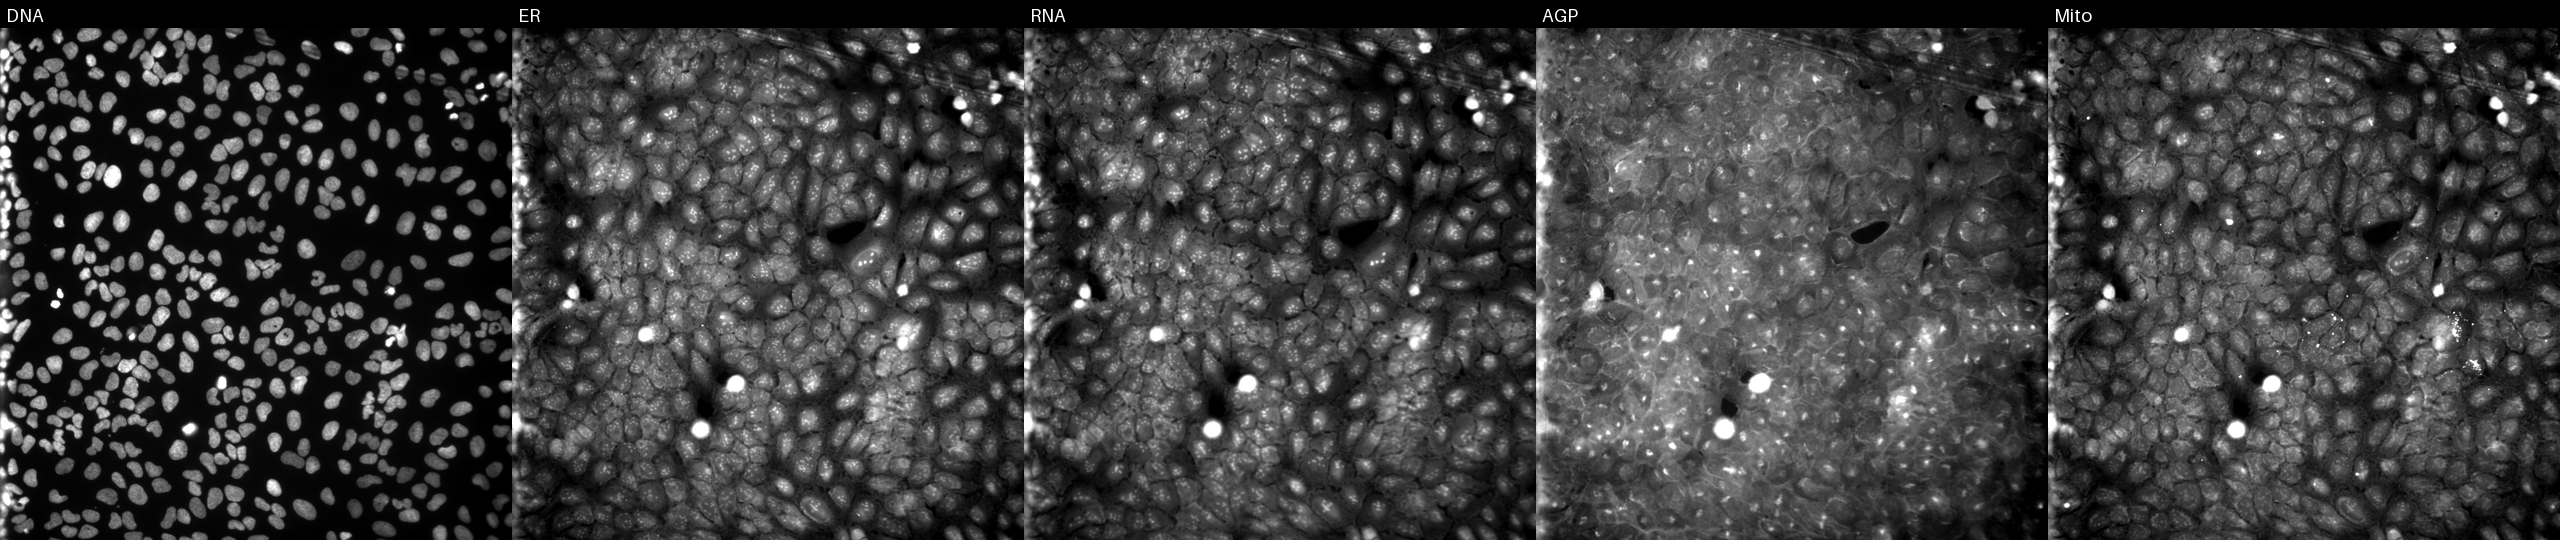
Five-channel Cell Painting image of U2OS cells exposed to a small-molecule compound (InChIKey SMXSKNRLUCCMDS-UHFFFAOYSA-N). The five panels, left to right, show Hoechst 33342, concanavalin A, SYTO 14, phalloidin and WGA, MitoTracker. Source 9, plate GR00003381, well D20.